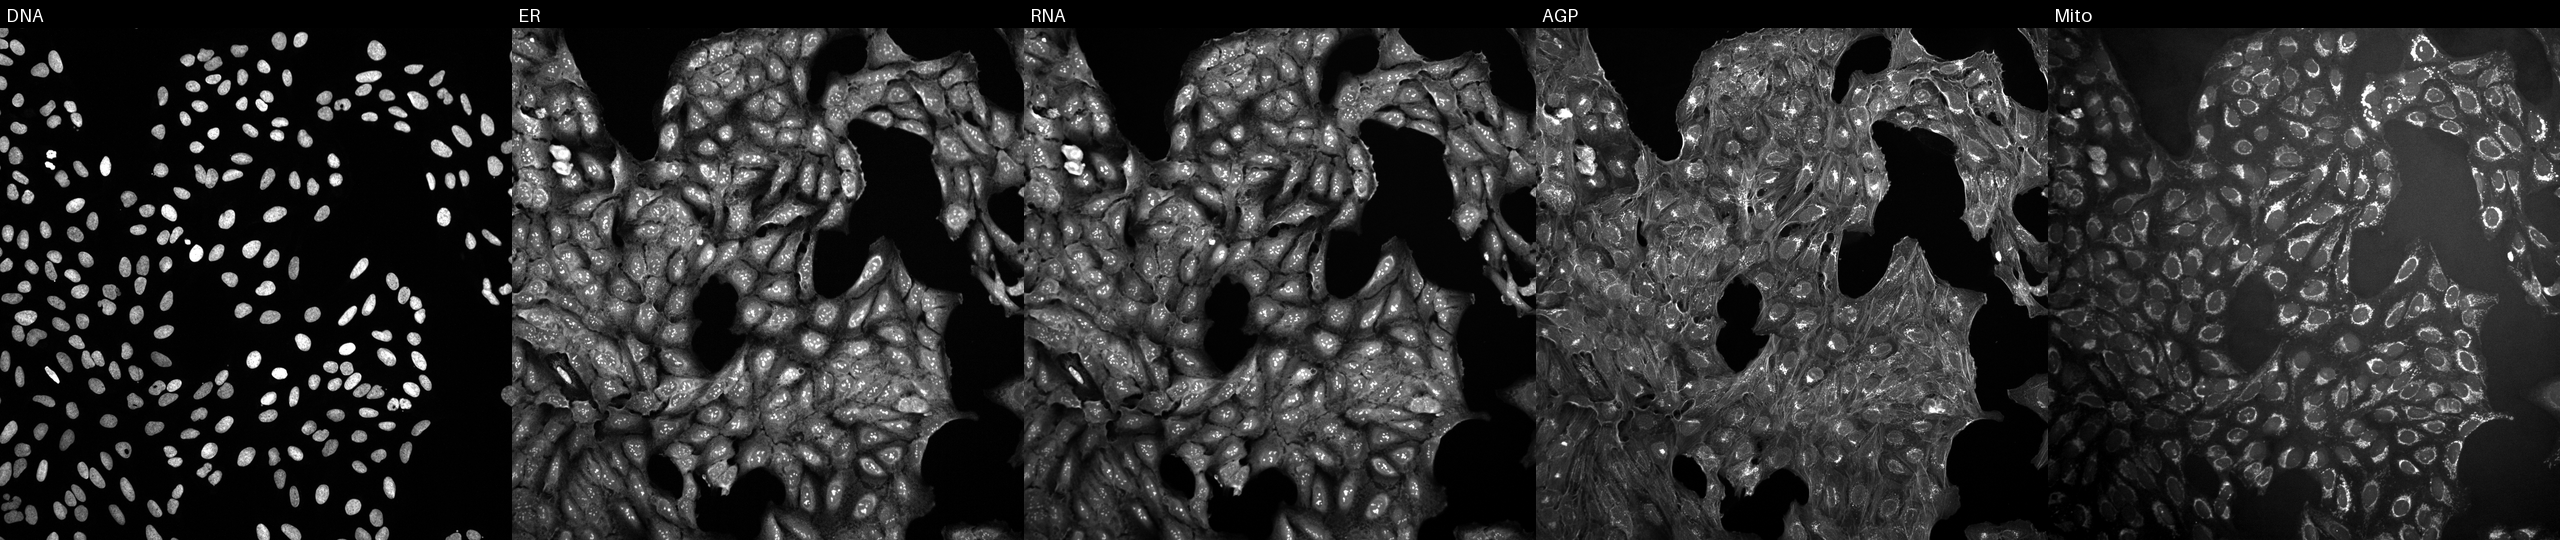
JUMP Cell Painting — COMPOUND plate. U2OS cells treated with dexamethasone (positive-control compound). The five panels, left to right, show DNA (nuclei); ER (endoplasmic reticulum); RNA (nucleoli and cytoplasmic RNA); AGP (actin cytoskeleton, Golgi, and plasma membrane); Mito (mitochondria).